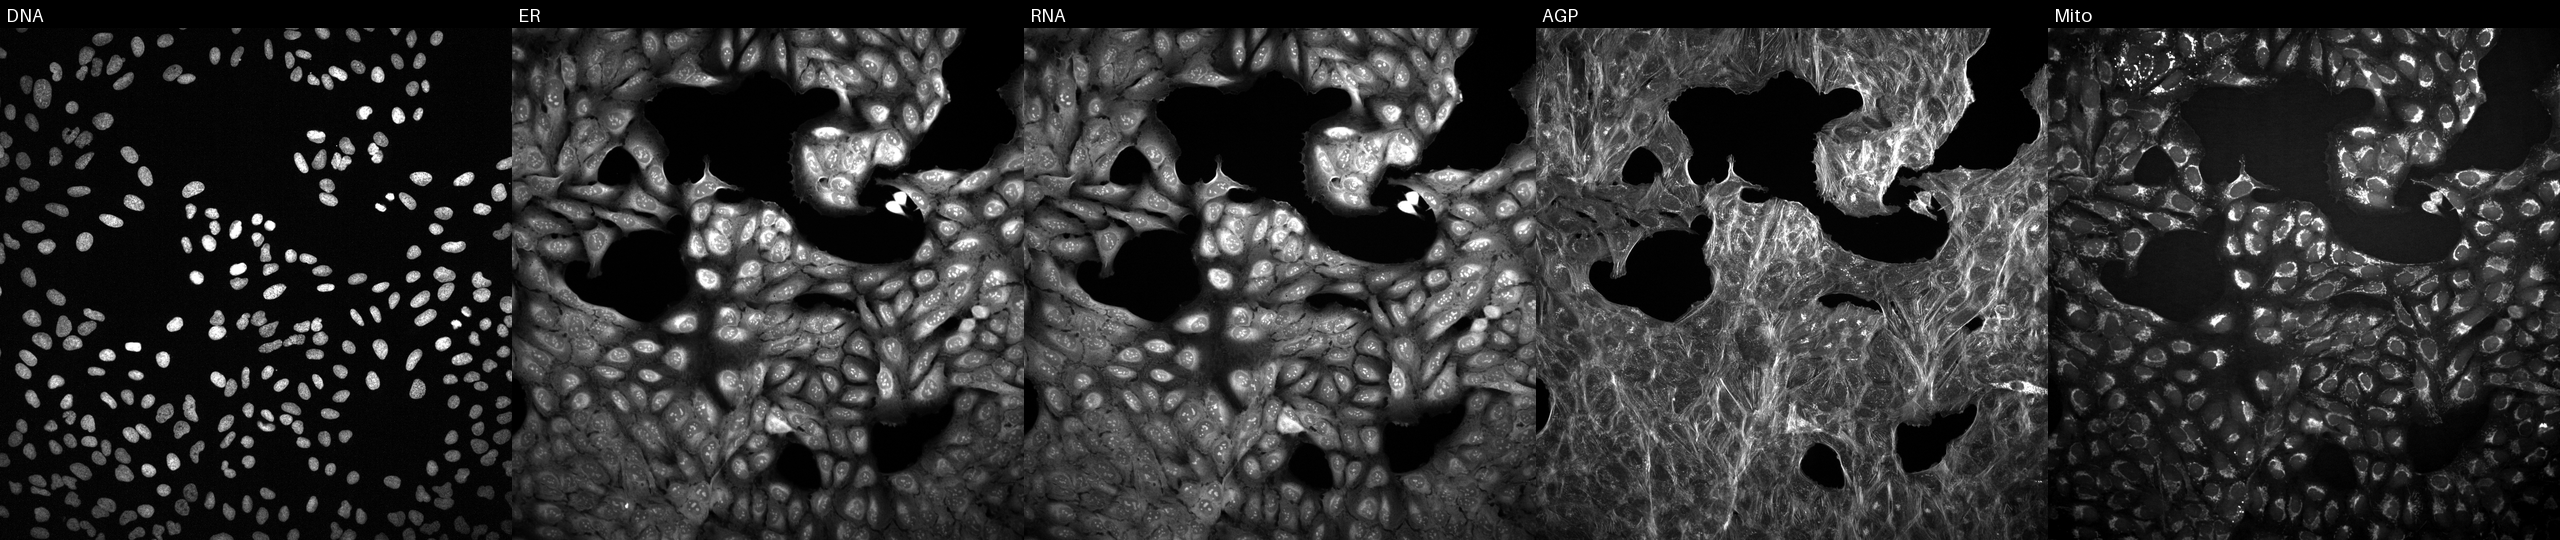
High-content fluorescence microscopy (Cell Painting). Cell line: U2OS. Perturbation: perturbed with a small-molecule compound (InChIKey RRIDHNKFACQPKW-UHFFFAOYSA-N) (JUMP id JCP2022_080241). The five panels, left to right, show Hoechst 33342, concanavalin A, SYTO 14, phalloidin and WGA, MitoTracker.